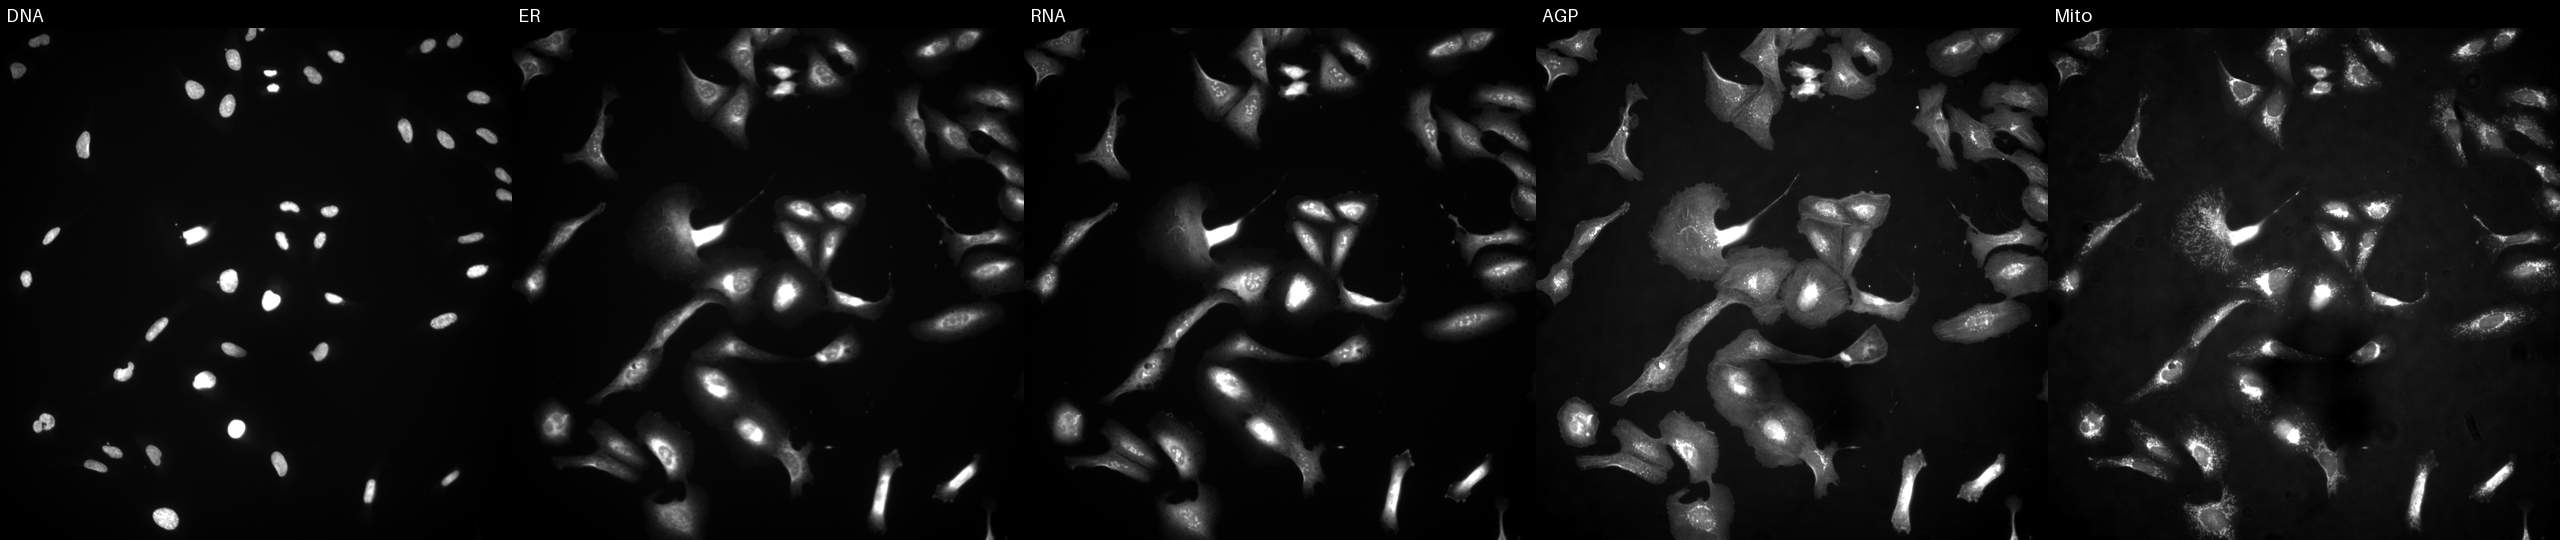
Five-channel Cell Painting image of U2OS cells transduced with an ORF construct for HAL (JUMP id JCP2022_905940). Channels (left→right): DNA (nuclei); ER (endoplasmic reticulum); RNA (nucleoli and cytoplasmic RNA); AGP (actin cytoskeleton, Golgi, and plasma membrane); Mito (mitochondria).